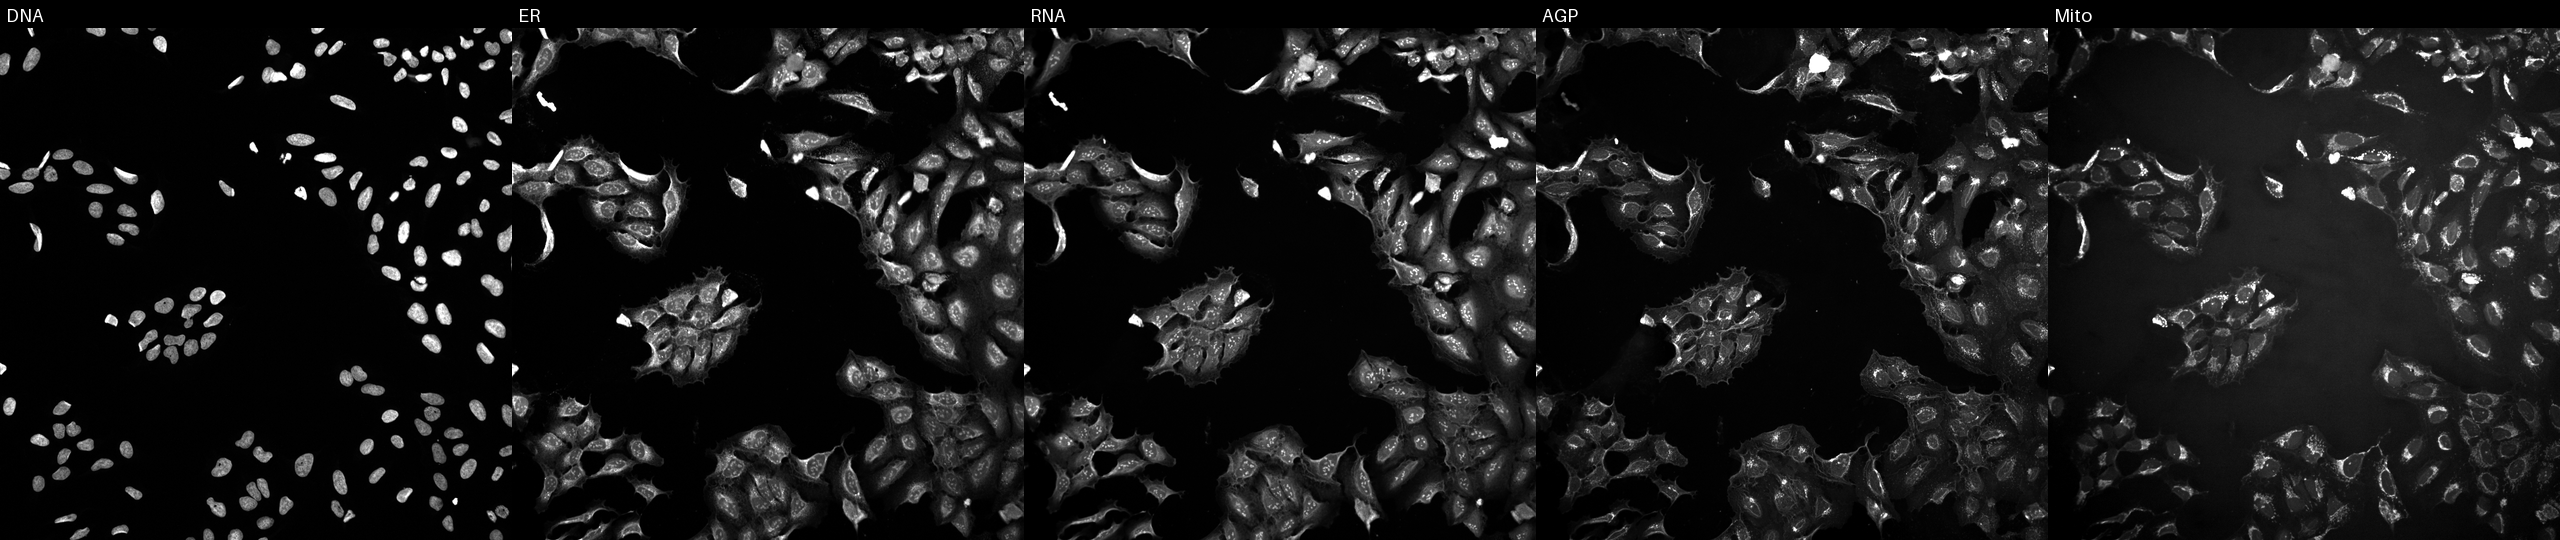
The five panels, left to right, show Hoechst 33342, concanavalin A, SYTO 14, phalloidin and WGA, MitoTracker. U2OS osteosarcoma cells exposed to a small-molecule compound. Cell Painting assay, JUMP-CP dataset. Source 10, plate Dest210803-153958, well M07.